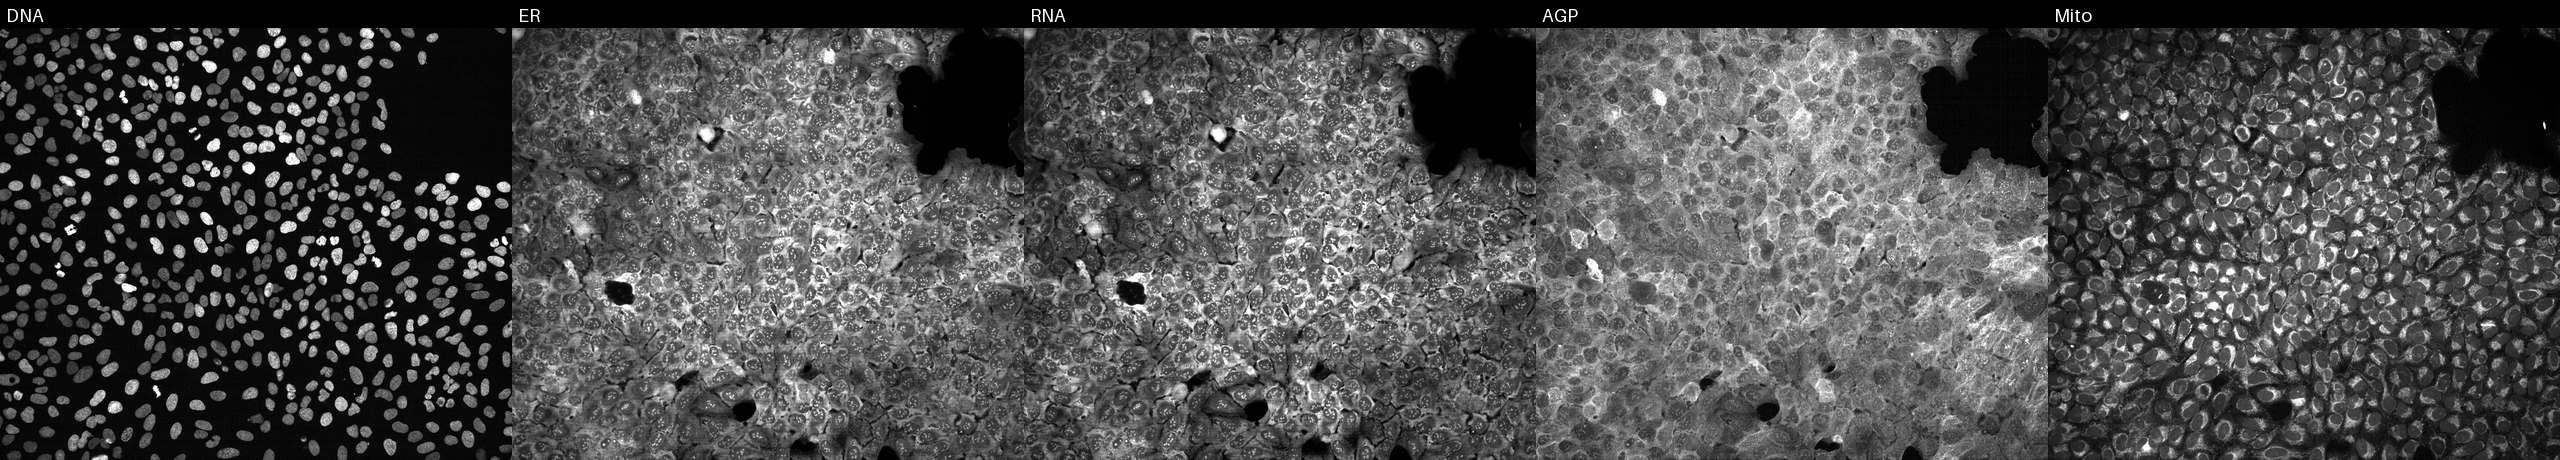
U2OS cells, Cell Painting assay, treated with dexamethasone (positive-control compound). Channels (left→right): DNA (nuclei); ER (endoplasmic reticulum); RNA (nucleoli and cytoplasmic RNA); AGP (actin cytoskeleton, Golgi, and plasma membrane); Mito (mitochondria). Each panel is percentile-stretched 16-bit fluorescence.